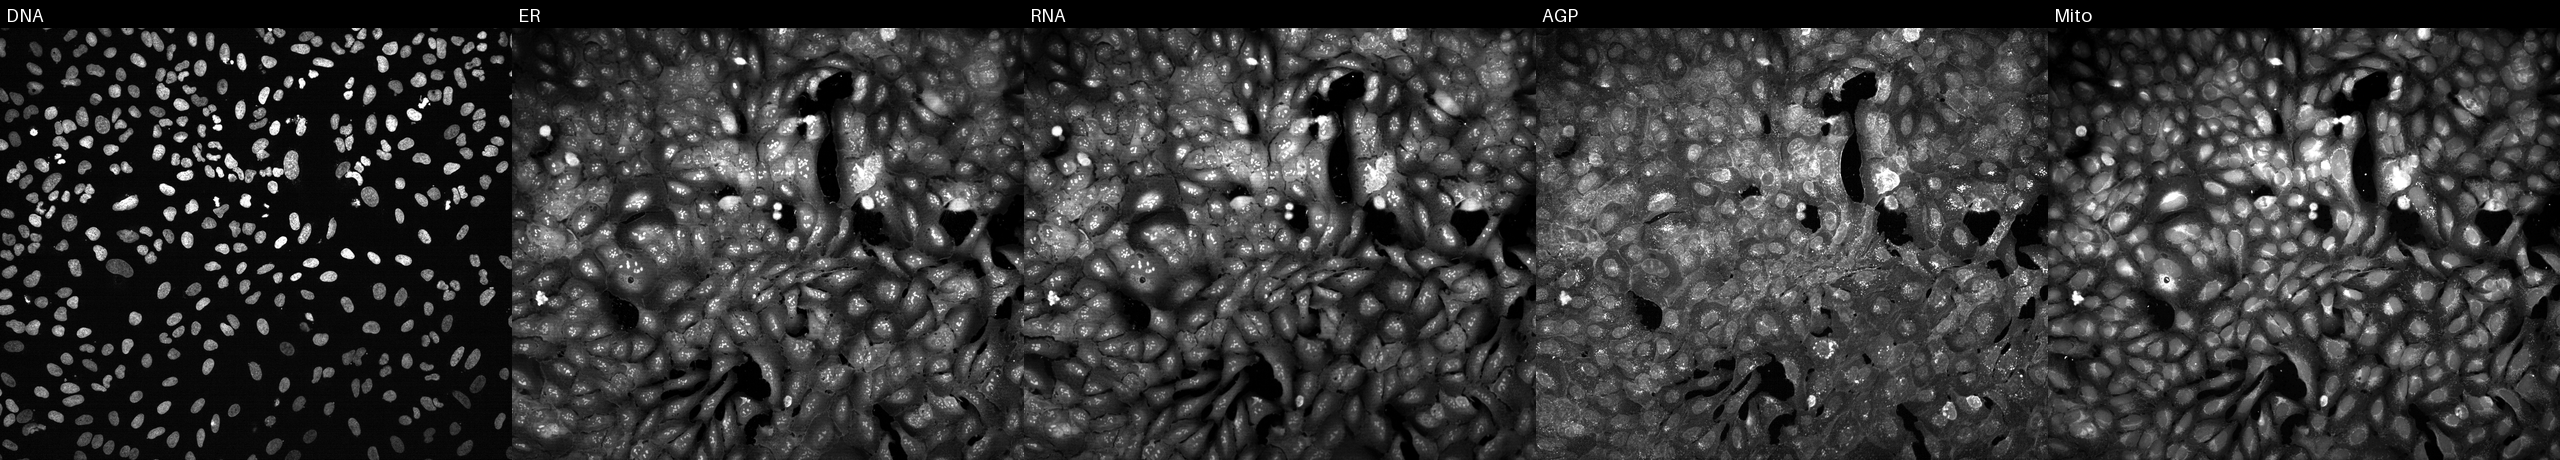
Panels show, left to right, DNA (nuclei); ER (endoplasmic reticulum); RNA (nucleoli and cytoplasmic RNA); AGP (actin cytoskeleton, Golgi, and plasma membrane); Mito (mitochondria). U2OS osteosarcoma cells following CRISPR knockout of VLDLR. Cell Painting assay, JUMP-CP dataset.